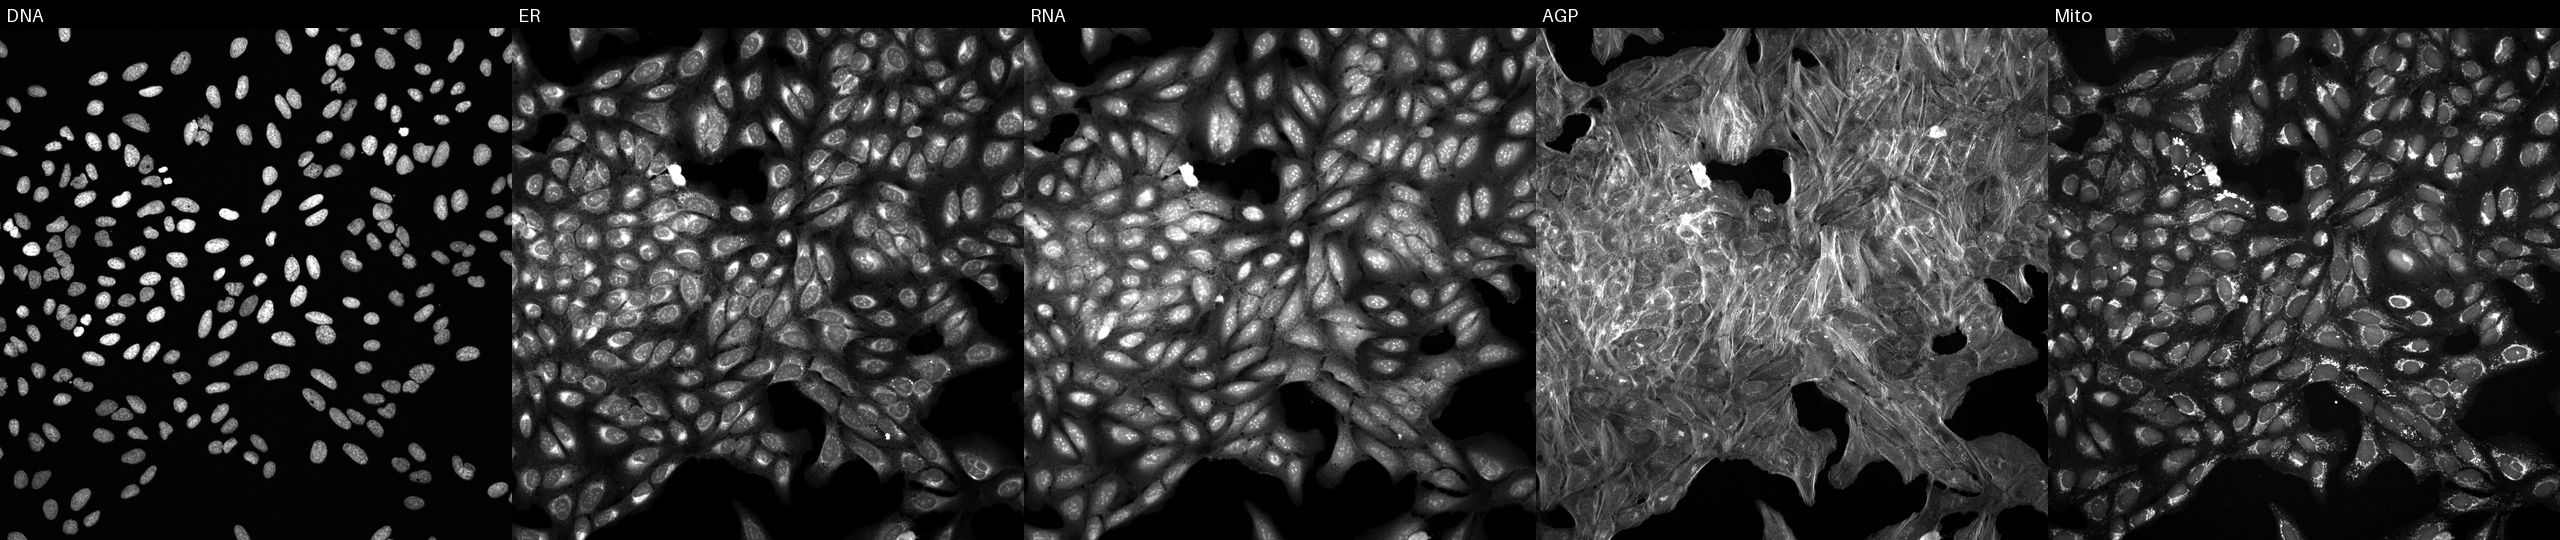
Five-channel Cell Painting image of U2OS cells treated with a small-molecule compound [SMILES: Cc1ccc(NS(=O)(=O)c2cc(-c3noc(C4CCCC4)n3)cs2)c(Cl)c1] (JUMP id JCP2022_057566). The five panels, left to right, show Hoechst 33342, concanavalin A, SYTO 14, phalloidin and WGA, MitoTracker. Source 6, plate 110000293083, well K17.